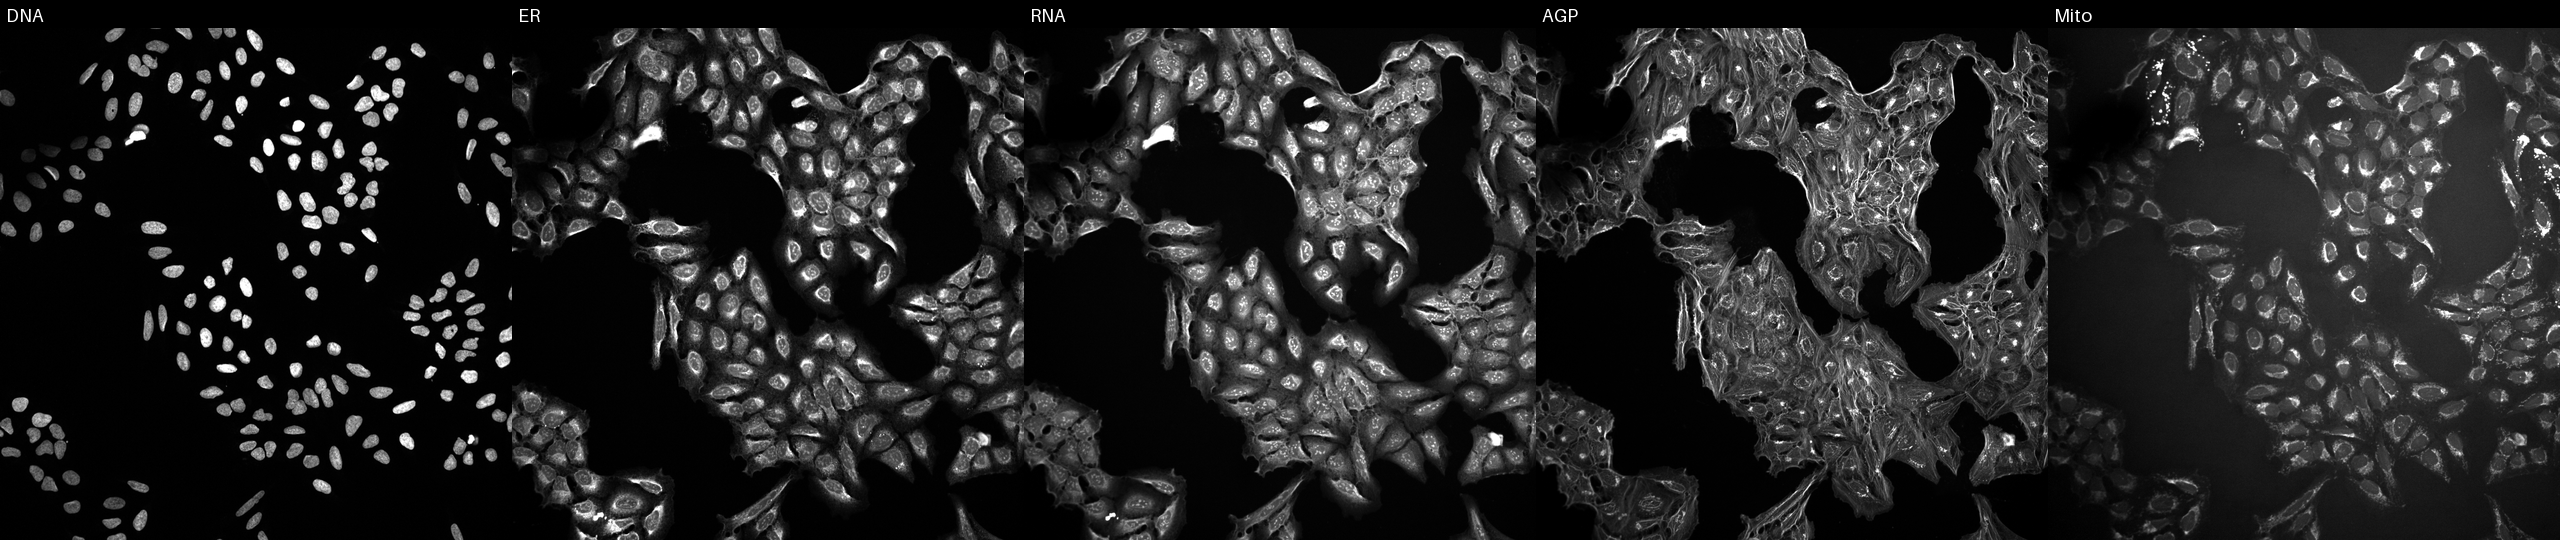
The five panels, left to right, show DNA, ER, RNA, AGP, and Mito. U2OS osteosarcoma cells treated with a small-molecule compound (InChIKey GBKNFBIOFLWRRQ-UHFFFAOYSA-N). Cell Painting assay, JUMP-CP dataset.